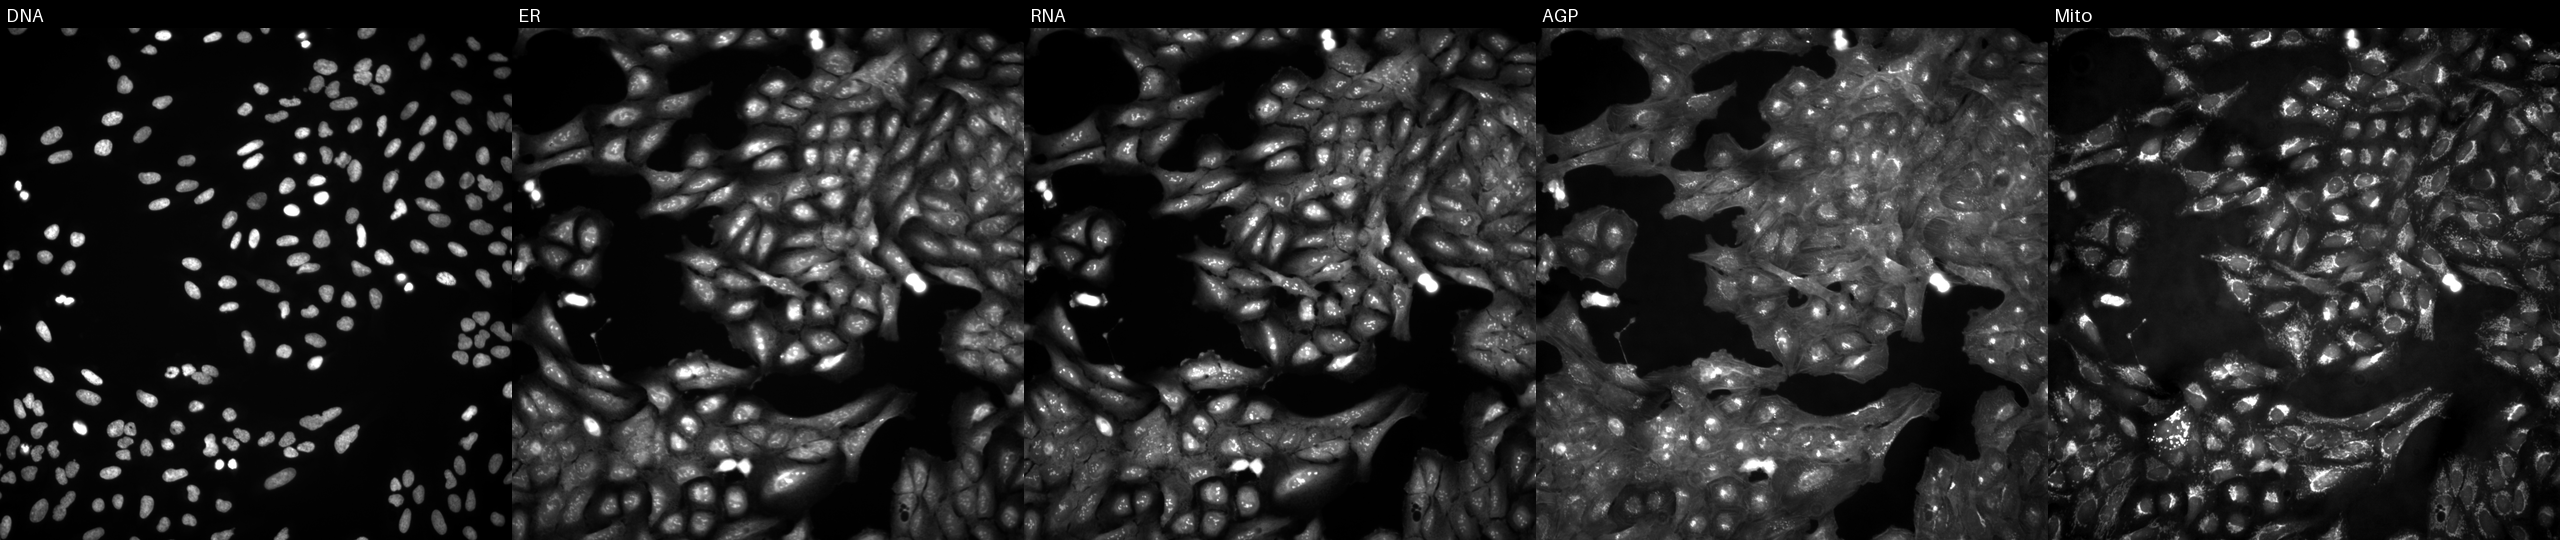
High-content fluorescence microscopy (Cell Painting). Cell line: U2OS. Perturbation: in an empty control well (no perturbation). Panels show, left to right, DNA (nuclei); ER (endoplasmic reticulum); RNA (nucleoli and cytoplasmic RNA); AGP (actin cytoskeleton, Golgi, and plasma membrane); Mito (mitochondria).